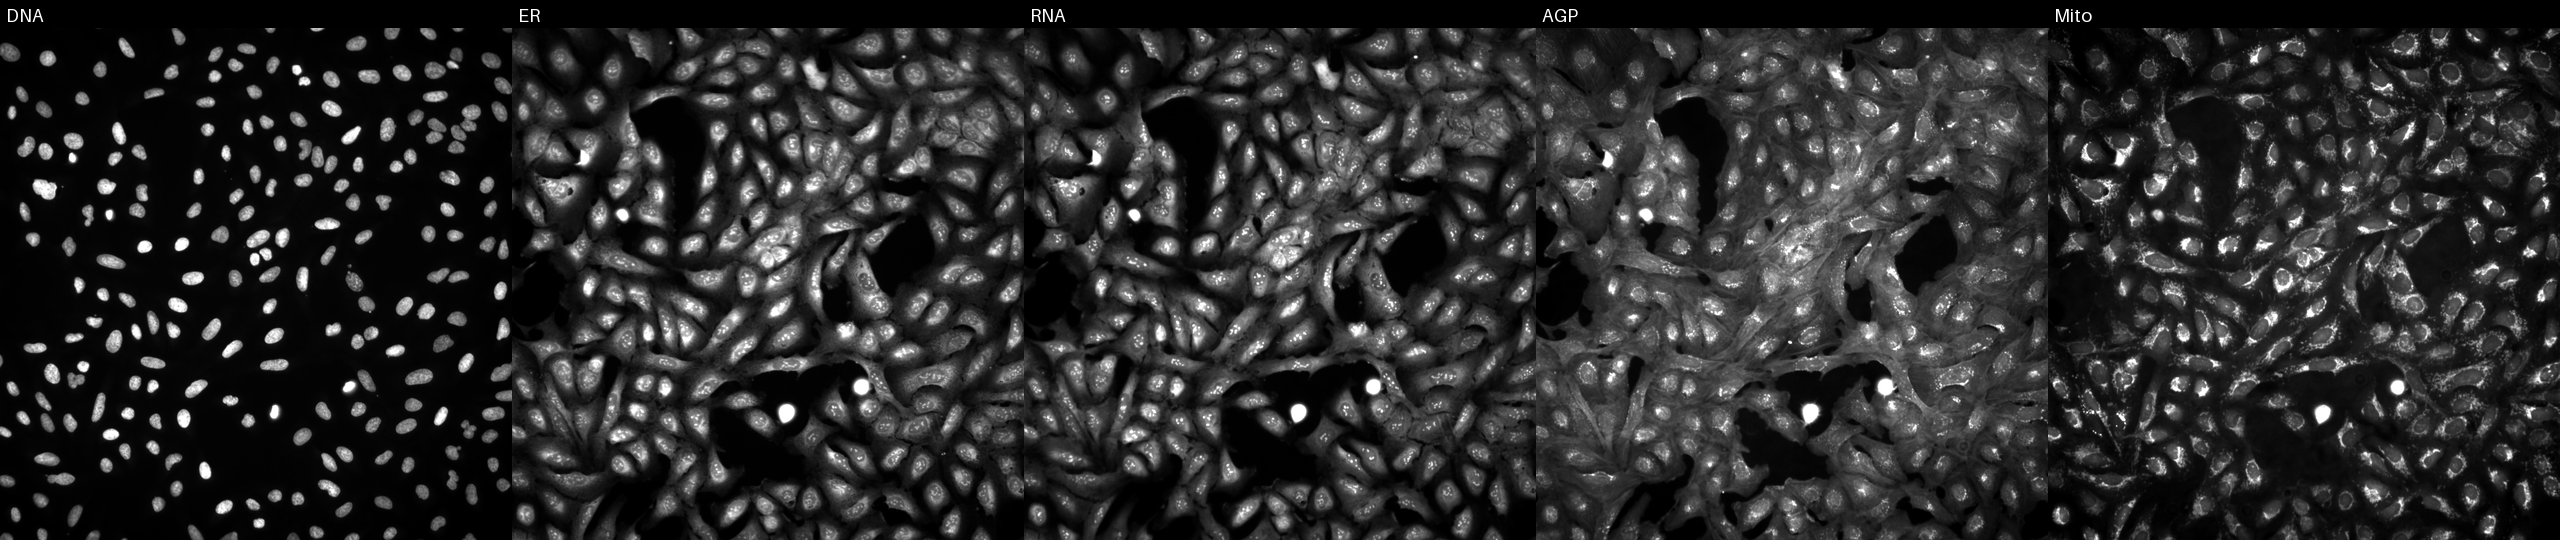
This image strip shows the five Cell Painting channels for a single field of U2OS cells untreated (empty-well control) (JUMP id JCP2022_999999). The five panels, left to right, show Hoechst 33342, concanavalin A, SYTO 14, phalloidin and WGA, MitoTracker.